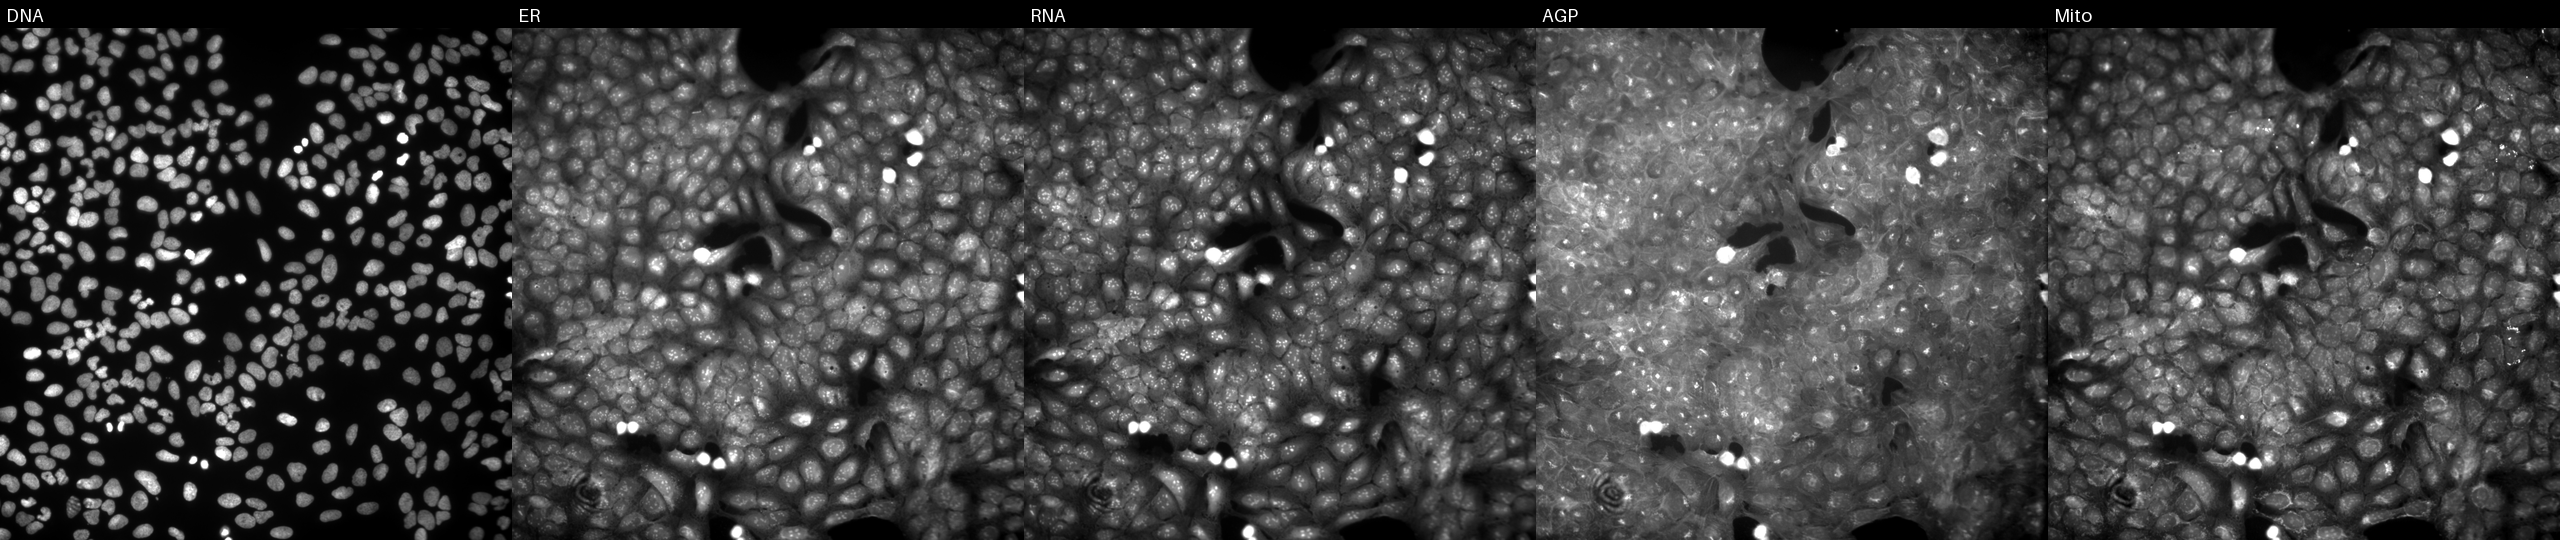
This image strip shows the five Cell Painting channels for a single field of U2OS cells exposed to a small-molecule compound. Panels show, left to right, DNA (nuclei); ER (endoplasmic reticulum); RNA (nucleoli and cytoplasmic RNA); AGP (actin cytoskeleton, Golgi, and plasma membrane); Mito (mitochondria). Source 9, plate GR00003381, well X39.